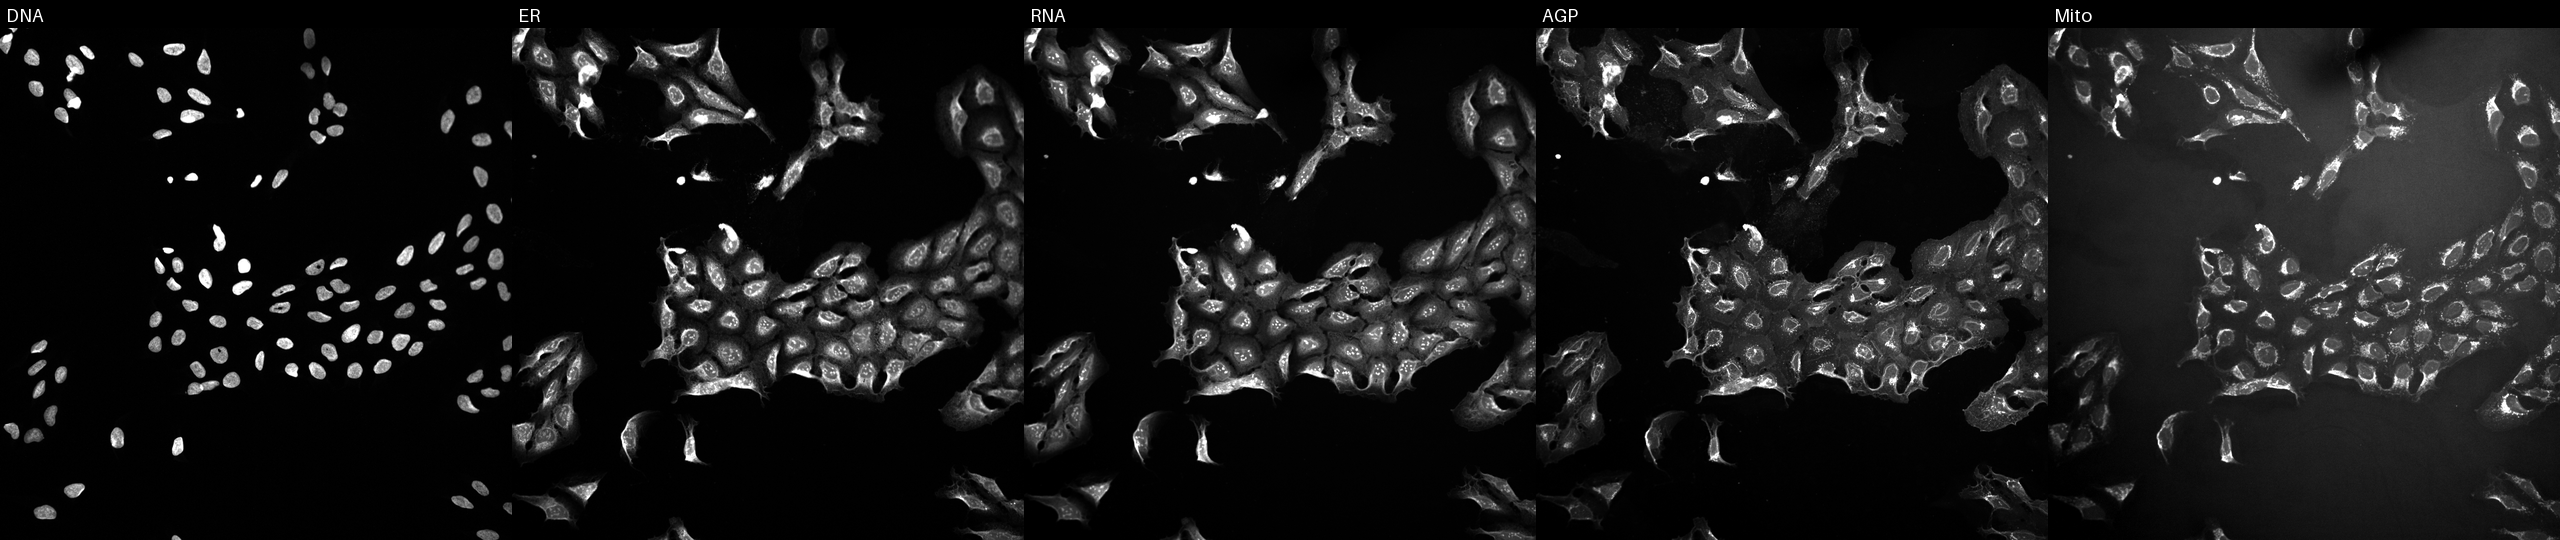
The five panels, left to right, show Hoechst 33342, concanavalin A, SYTO 14, phalloidin and WGA, MitoTracker. U2OS osteosarcoma cells perturbed with a small-molecule compound (InChIKey XQYASZNUFDVMFH-UHFFFAOYSA-N). Cell Painting assay, JUMP-CP dataset.